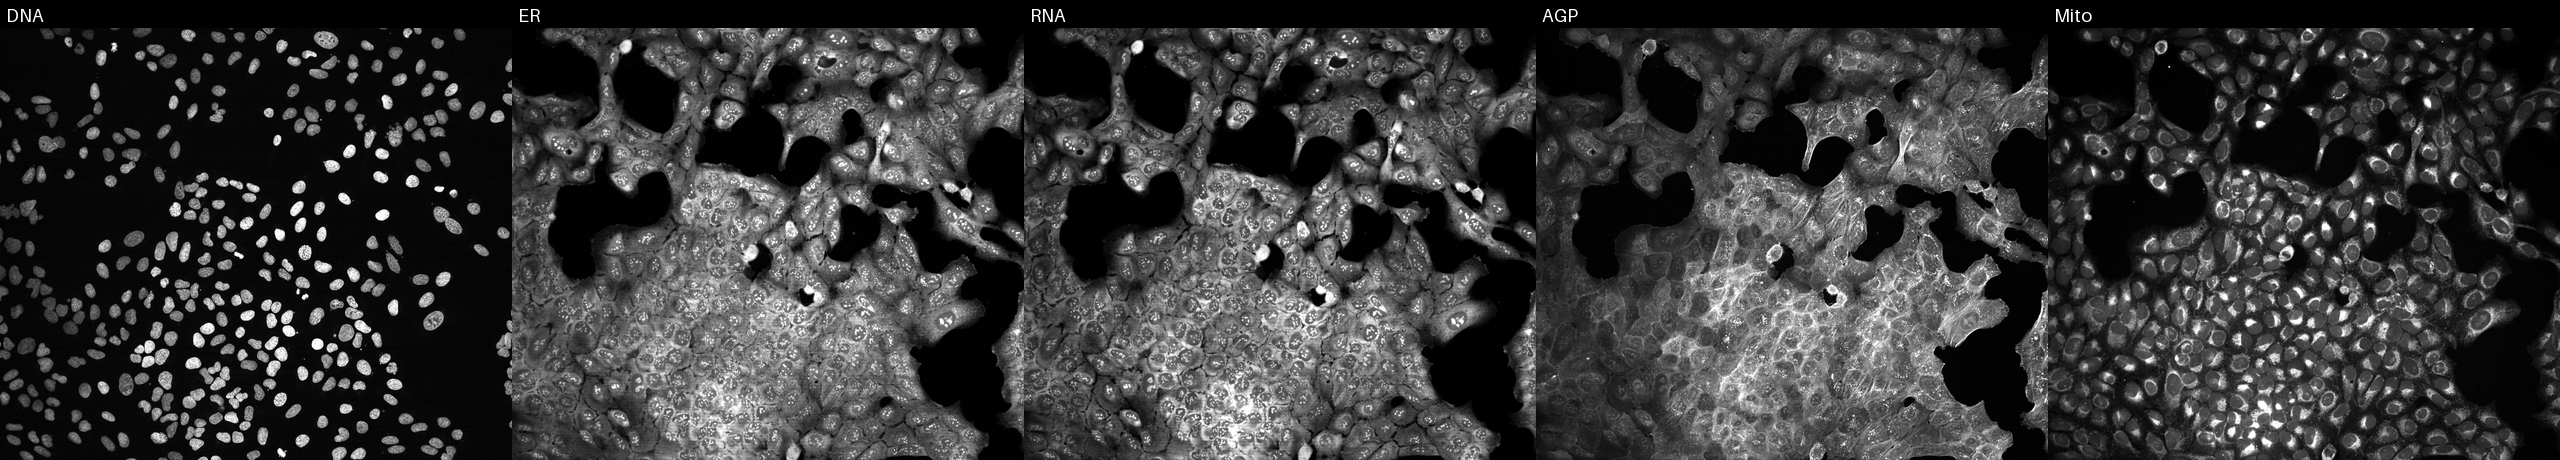
JUMP Cell Painting — CRISPR plate. U2OS cells with SRF knocked out by CRISPR (JUMP id JCP2022_806769). From left to right: DNA (nuclei); ER (endoplasmic reticulum); RNA (nucleoli and cytoplasmic RNA); AGP (actin cytoskeleton, Golgi, and plasma membrane); Mito (mitochondria).